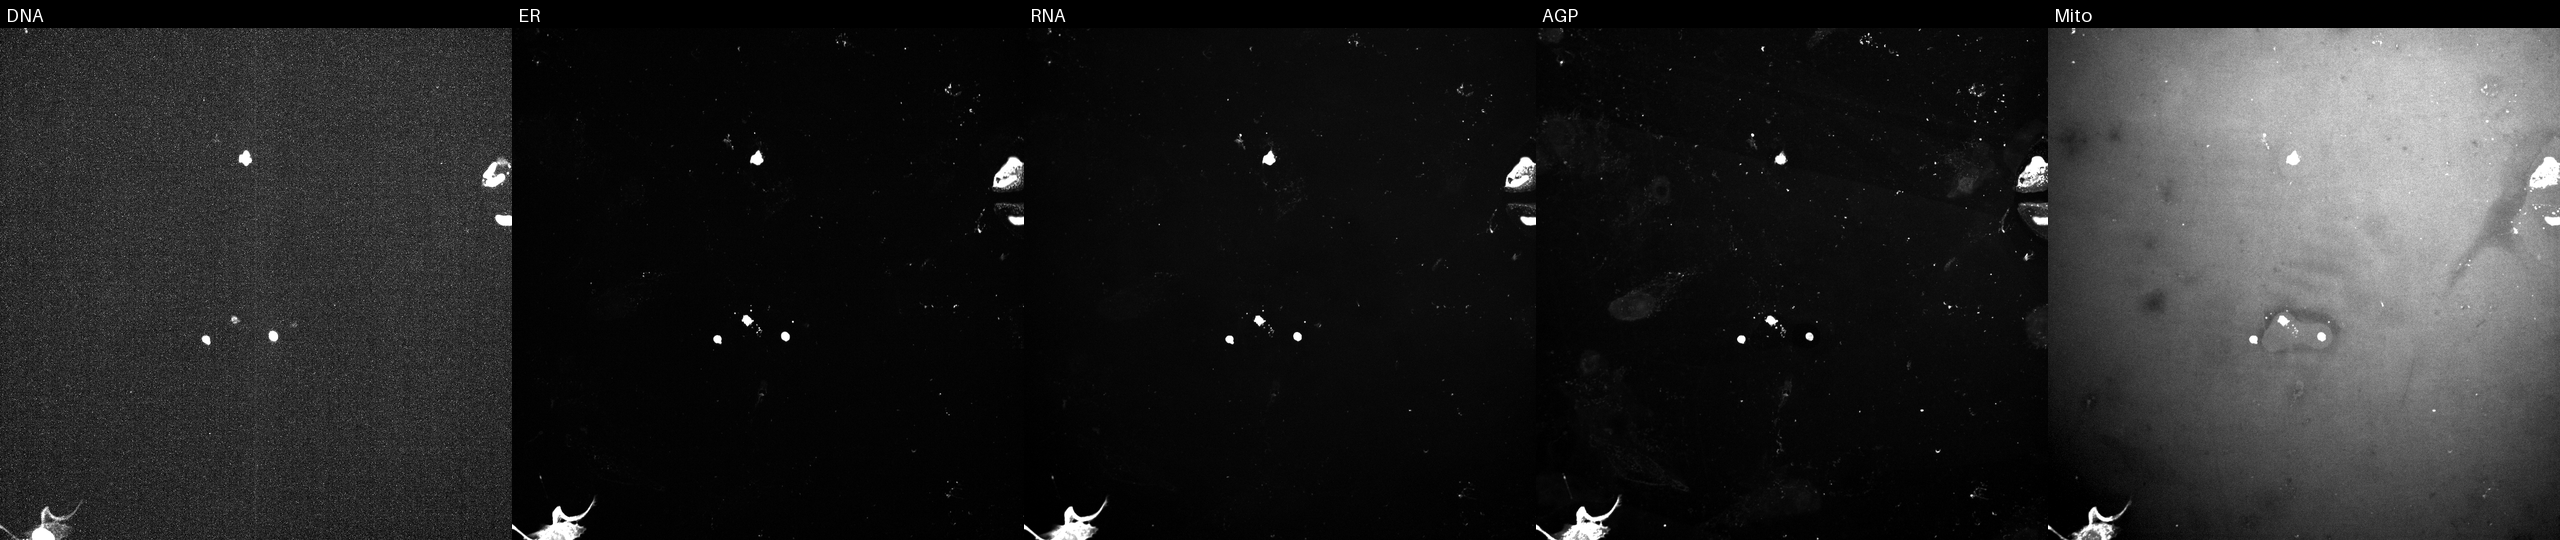
U2OS cells, Cell Painting assay, exposed to a small-molecule compound. The five panels, left to right, show DNA, ER, RNA, AGP, and Mito. Each panel is percentile-stretched 16-bit fluorescence. Source 10, plate Dest210803-153958, well I01.